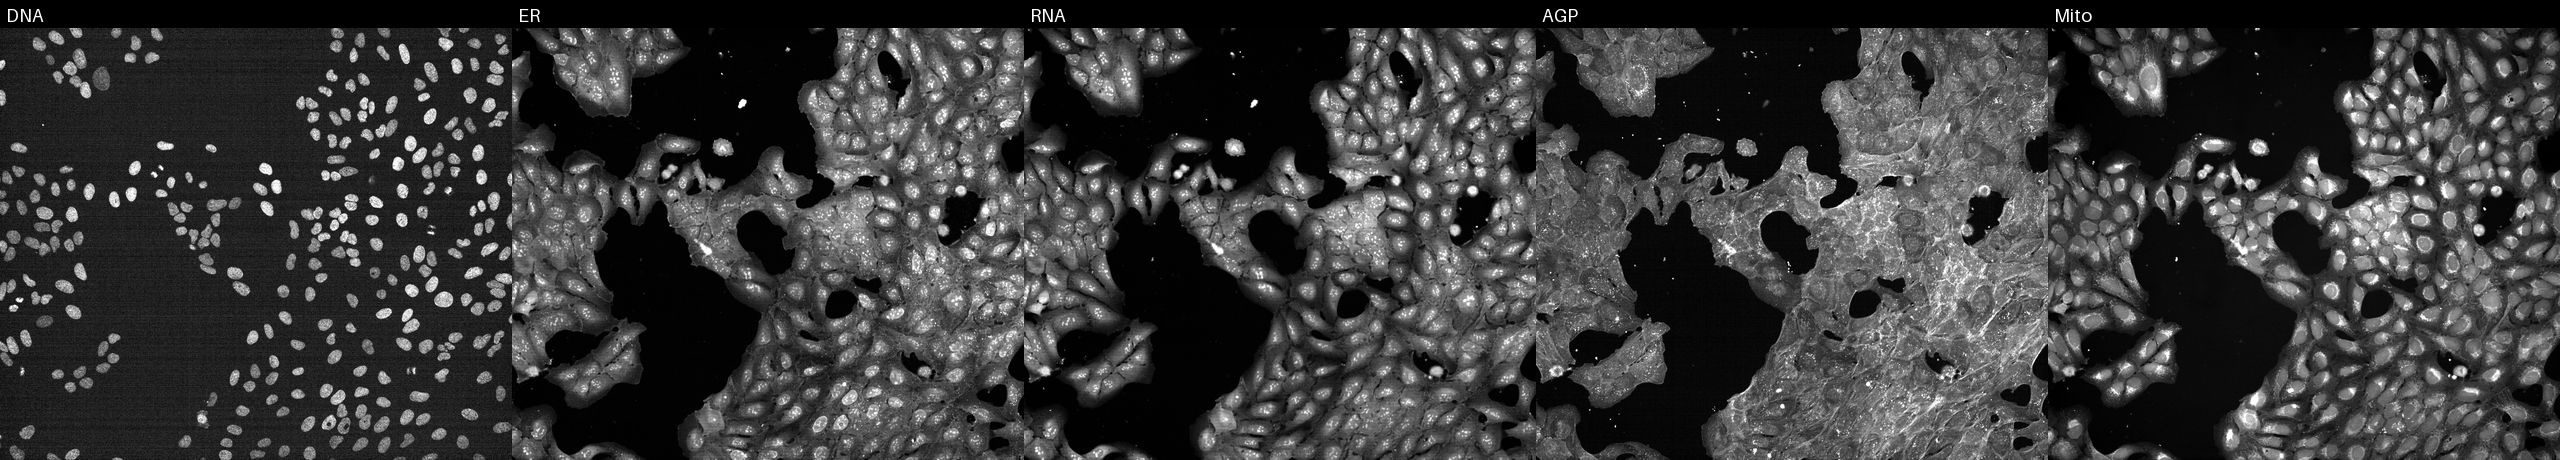
Five-channel Cell Painting image of U2OS cells exposed to a small-molecule compound (InChIKey VGZSUPCWNCWDAN-UHFFFAOYSA-N) [SMILES: CC(=O)c1ccc(S(=O)(=O)NC(=O)NC2CCCCC2)cc1] (JUMP id JCP2022_093901). Channels (left→right): DNA (nuclei); ER (endoplasmic reticulum); RNA (nucleoli and cytoplasmic RNA); AGP (actin cytoskeleton, Golgi, and plasma membrane); Mito (mitochondria).